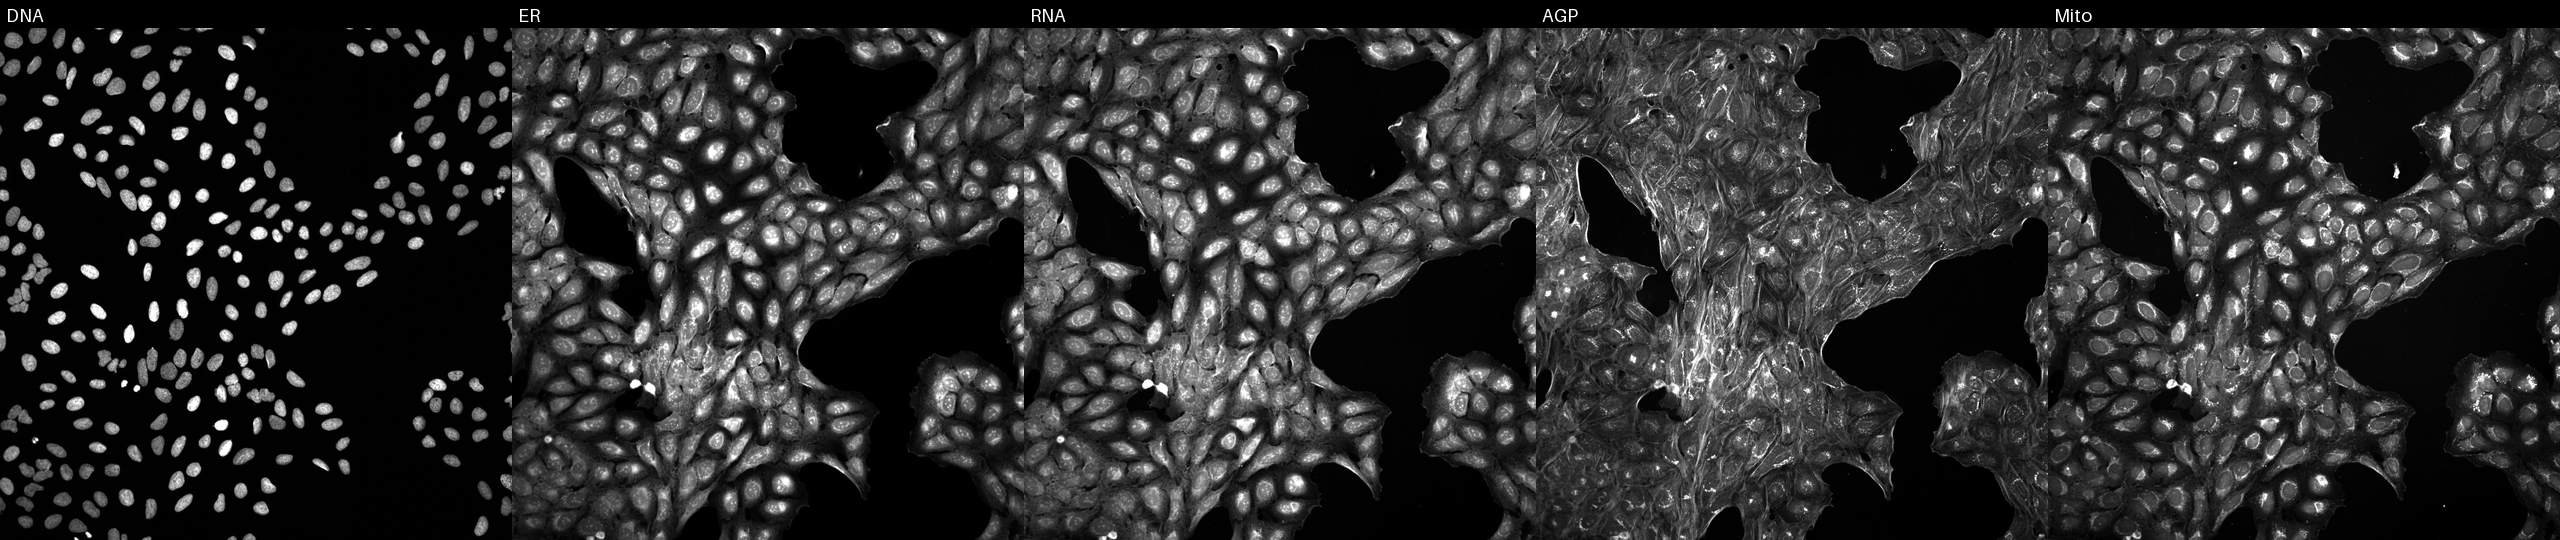
High-content fluorescence microscopy (Cell Painting). Cell line: U2OS. Perturbation: treated with a small-molecule compound [SMILES: O=C(Cn1nnc(COc2ccccc2)n1)Nc1ccccc1N1CCOCC1] (JUMP id JCP2022_036368). From left to right: Hoechst 33342, concanavalin A, SYTO 14, phalloidin and WGA, MitoTracker.